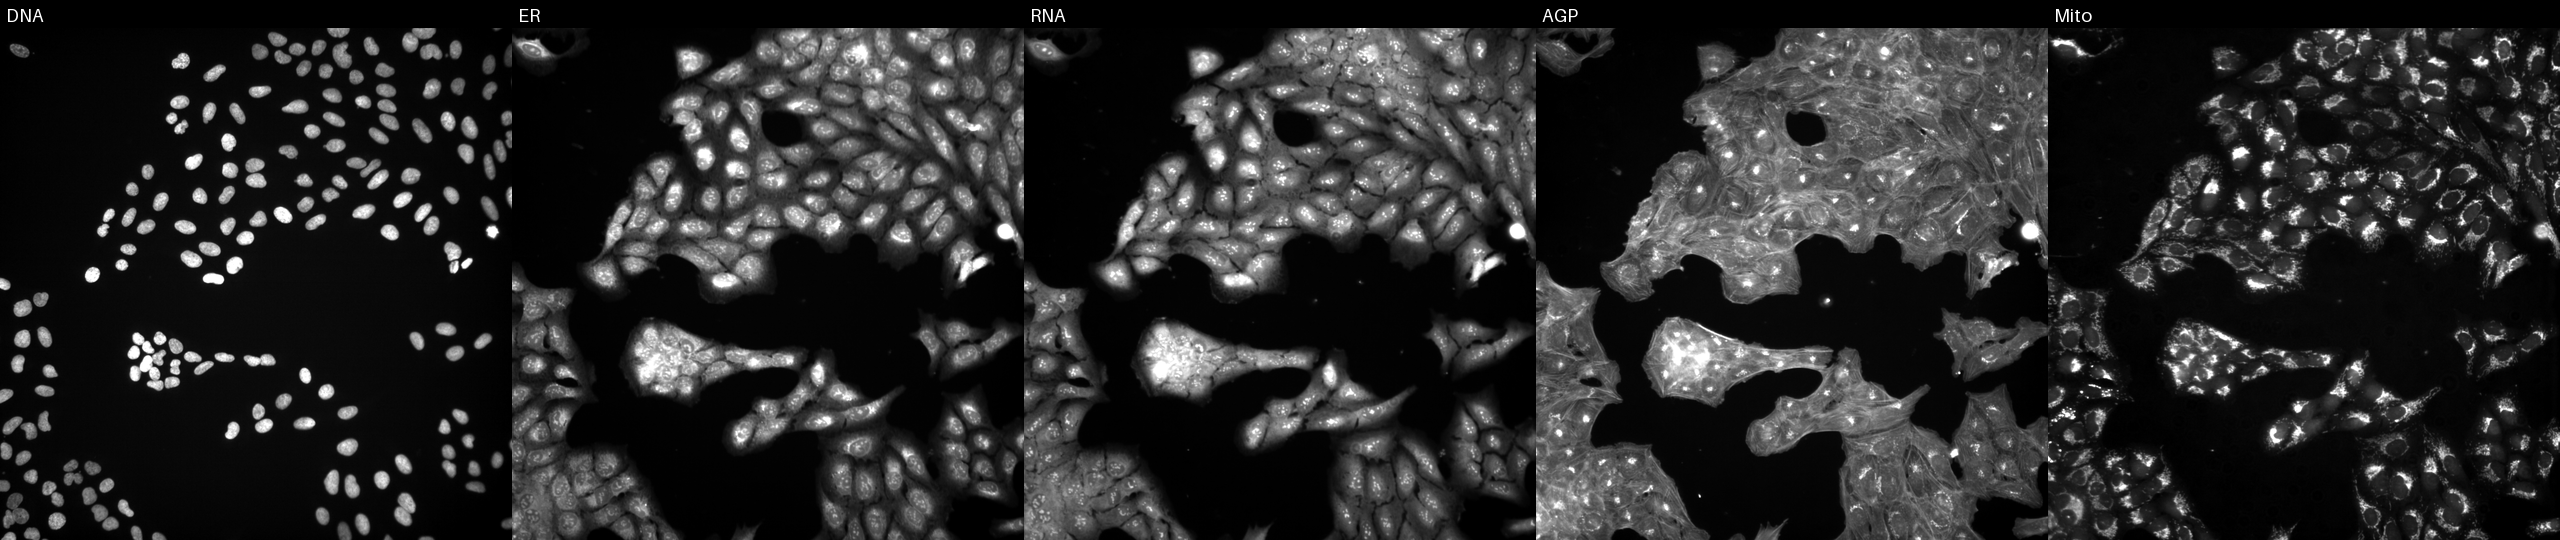
Panels show, left to right, DNA (nuclei); ER (endoplasmic reticulum); RNA (nucleoli and cytoplasmic RNA); AGP (actin cytoskeleton, Golgi, and plasma membrane); Mito (mitochondria). U2OS osteosarcoma cells treated with a small-molecule compound. Cell Painting assay, JUMP-CP dataset. Source 3, plate JCPQC051, well M06.